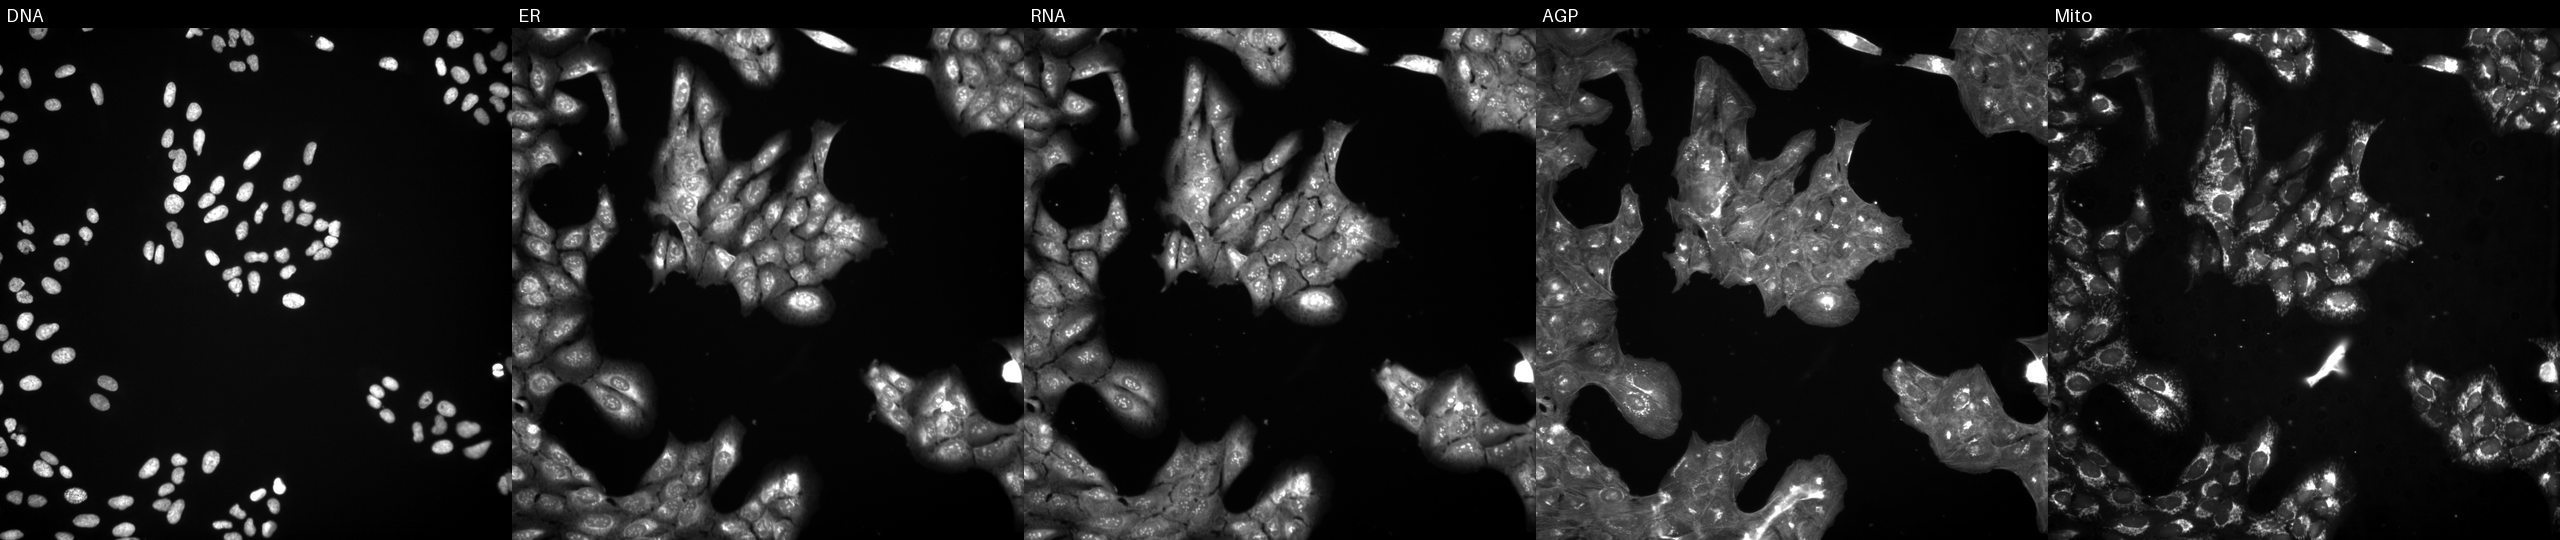
High-content fluorescence microscopy (Cell Painting). Cell line: U2OS. Perturbation: exposed to a small-molecule compound [SMILES: COc1cccc(-c2cc(=O)c3ccccc3o2)c1N]. The five panels, left to right, show Hoechst 33342, concanavalin A, SYTO 14, phalloidin and WGA, MitoTracker.